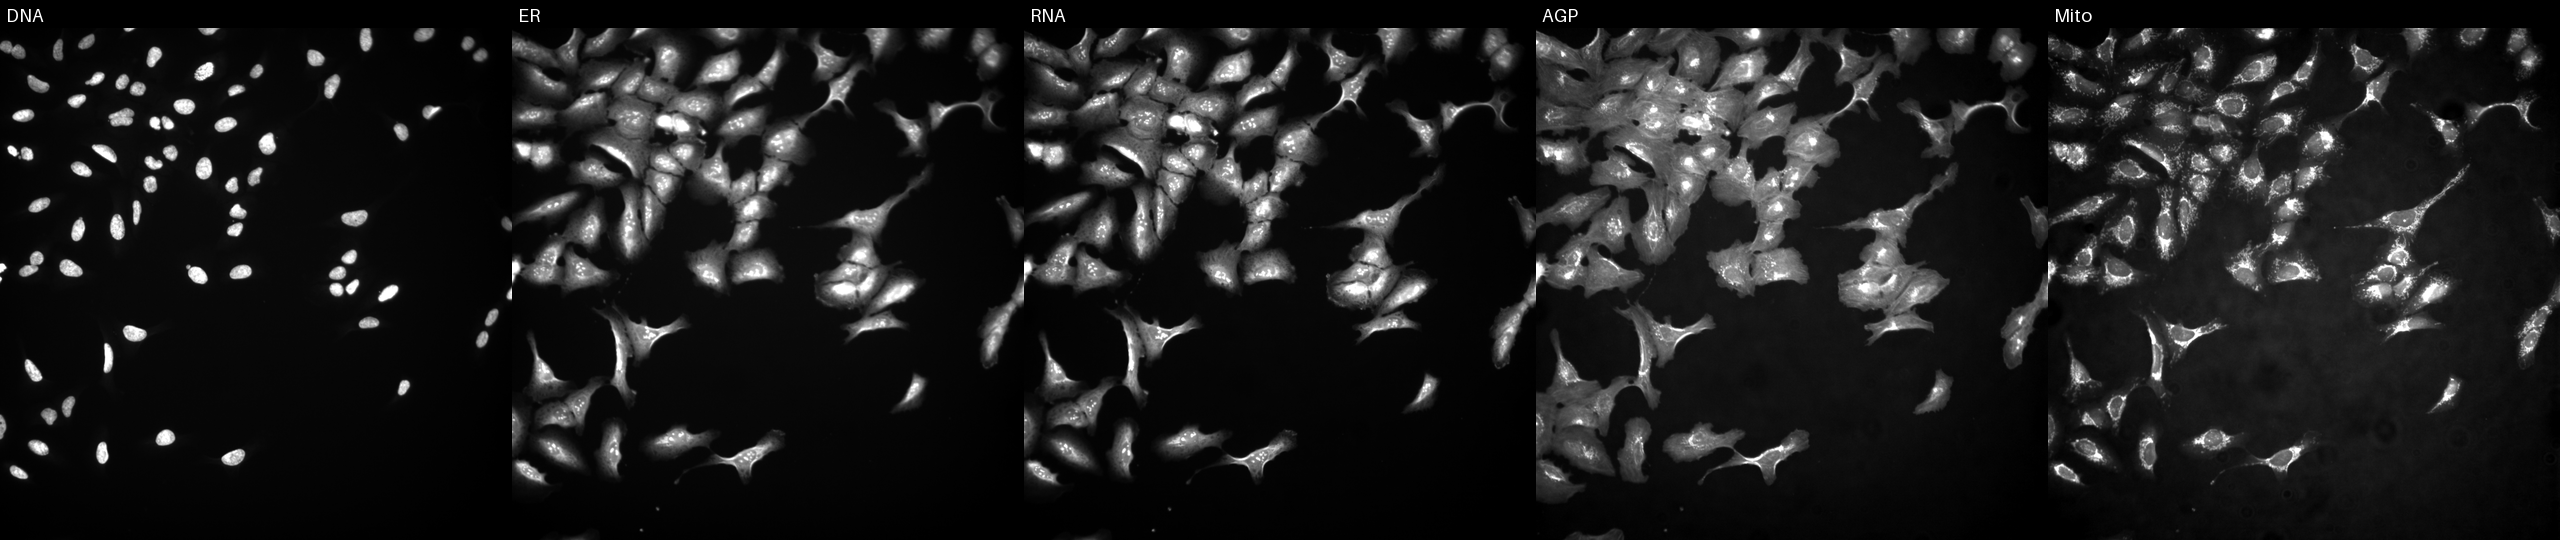
Five-channel Cell Painting image of U2OS cells with ERF overexpressed (ORF). From left to right: Hoechst 33342, concanavalin A, SYTO 14, phalloidin and WGA, MitoTracker.